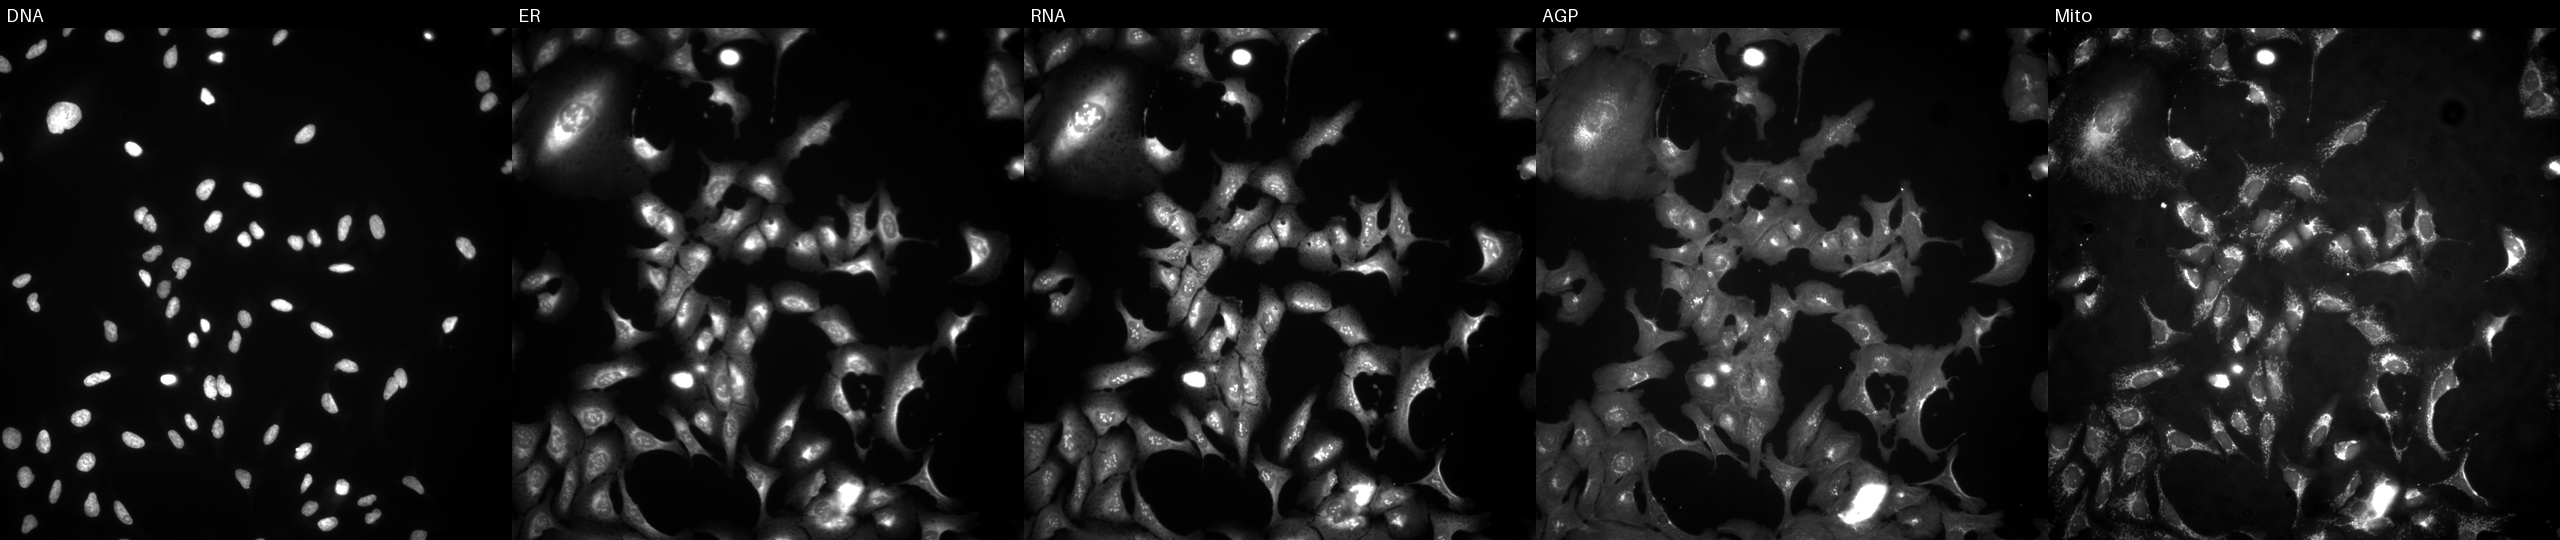
JUMP Cell Painting — ORF plate. U2OS cells overexpressing PDGFRL via ORF transduction (JUMP id JCP2022_906278). Channels (left→right): DNA, ER, RNA, AGP, and Mito.